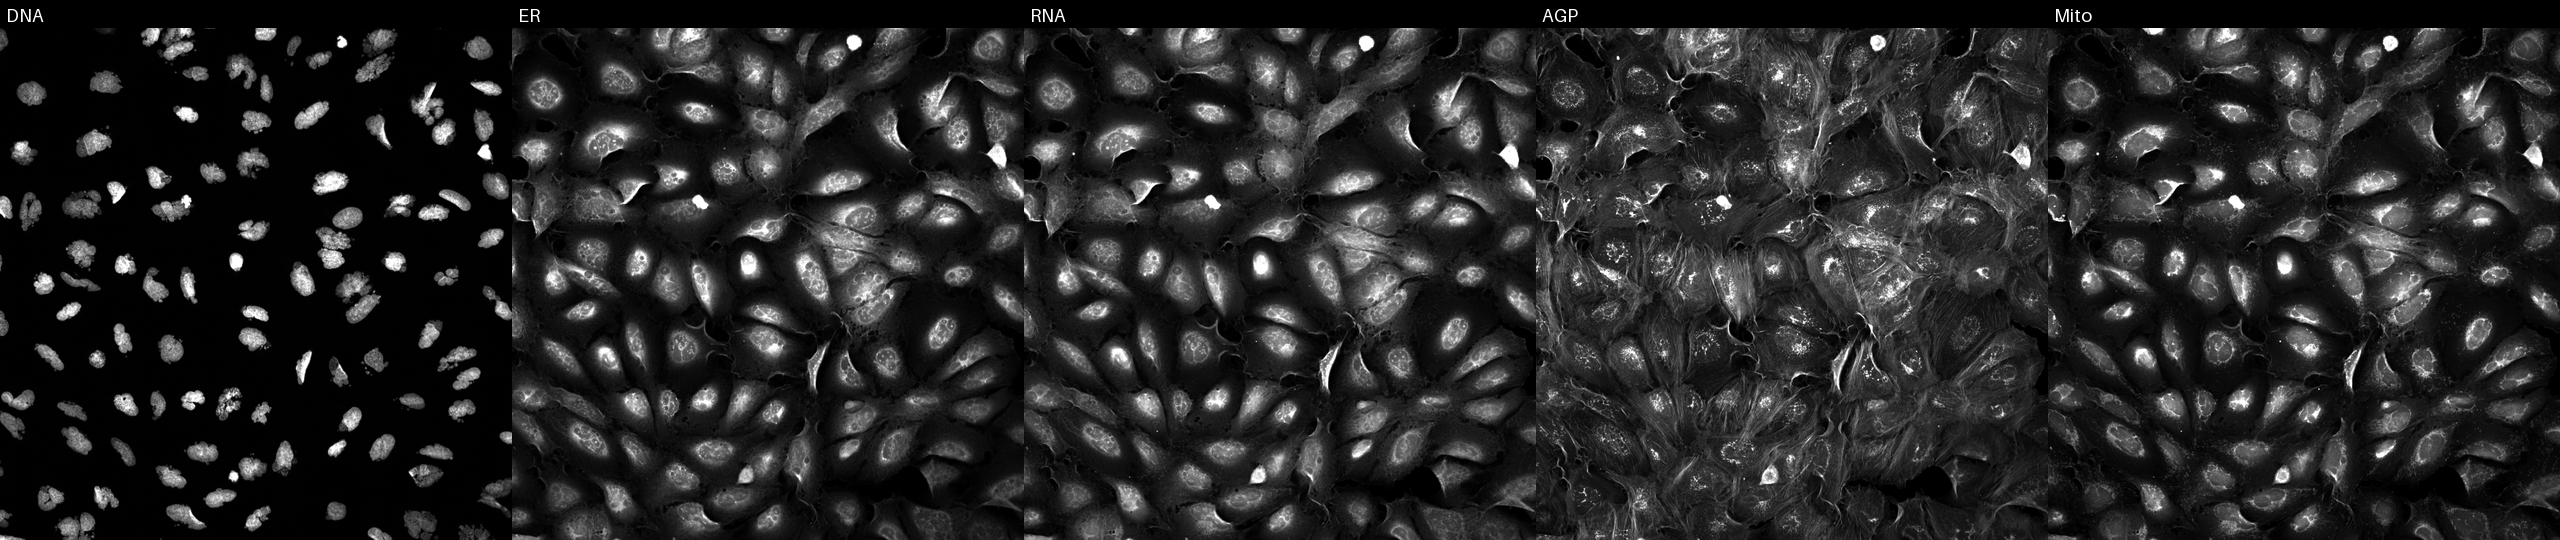
High-content fluorescence microscopy (Cell Painting). Cell line: U2OS. Perturbation: exposed to the positive-control compound AMG900 (JUMP id JCP2022_037716). The five panels, left to right, show DNA, ER, RNA, AGP, and Mito. Source 5, plate APTJUM106, well N24.